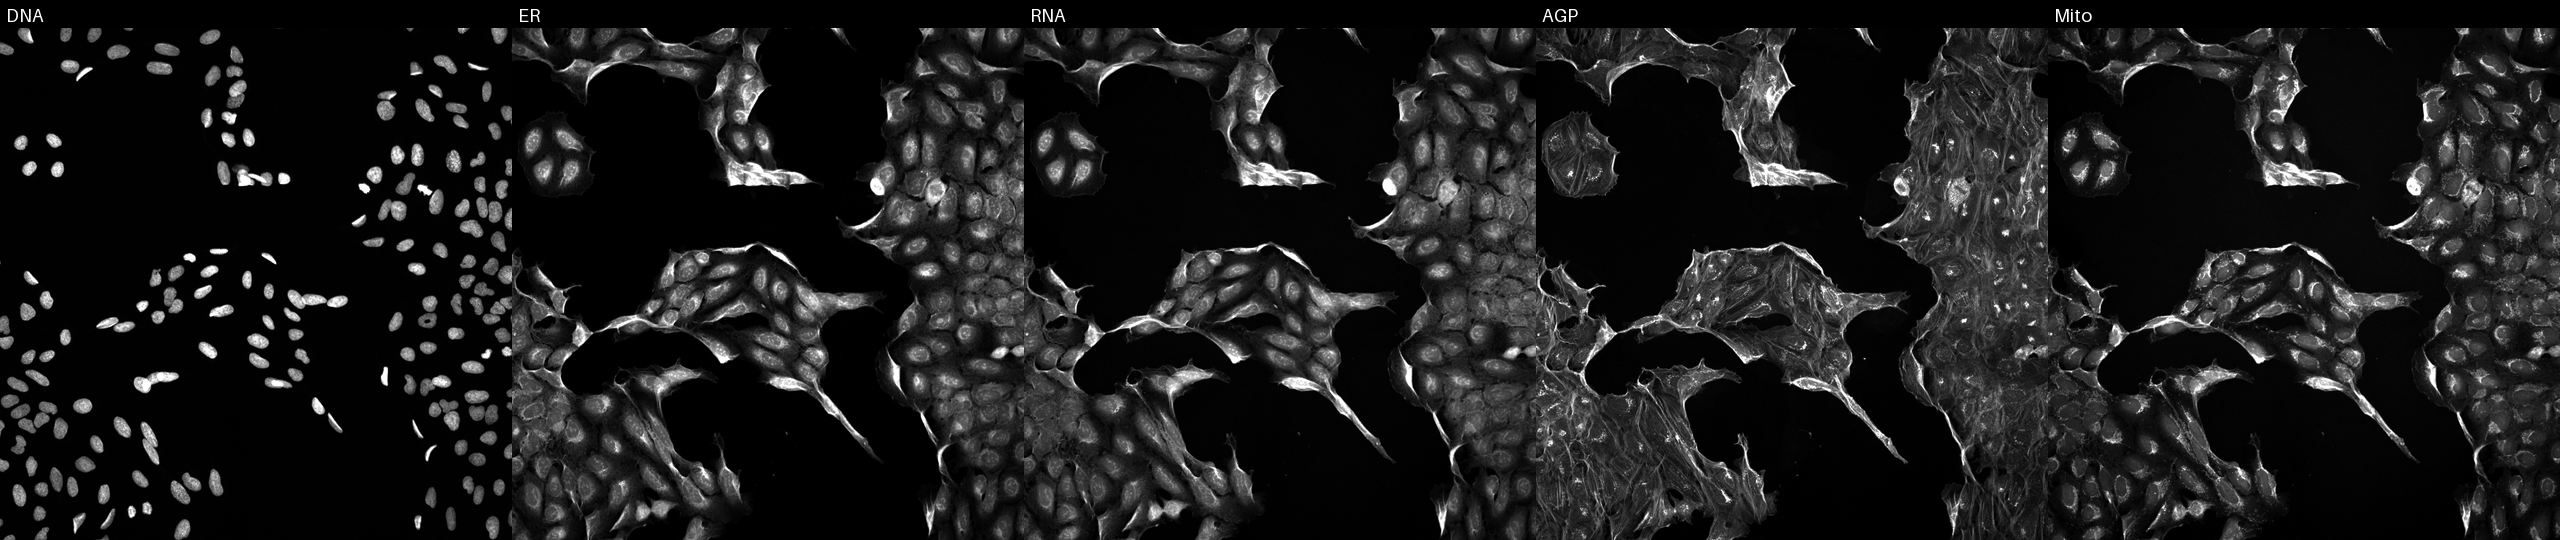
High-content fluorescence microscopy (Cell Painting). Cell line: U2OS. Perturbation: exposed to a small-molecule compound (InChIKey ROBYKNONIPZMTK-UHFFFAOYSA-N). Panels show, left to right, DNA (nuclei); ER (endoplasmic reticulum); RNA (nucleoli and cytoplasmic RNA); AGP (actin cytoskeleton, Golgi, and plasma membrane); Mito (mitochondria). Source 5, plate ACPJUM012, well B05.